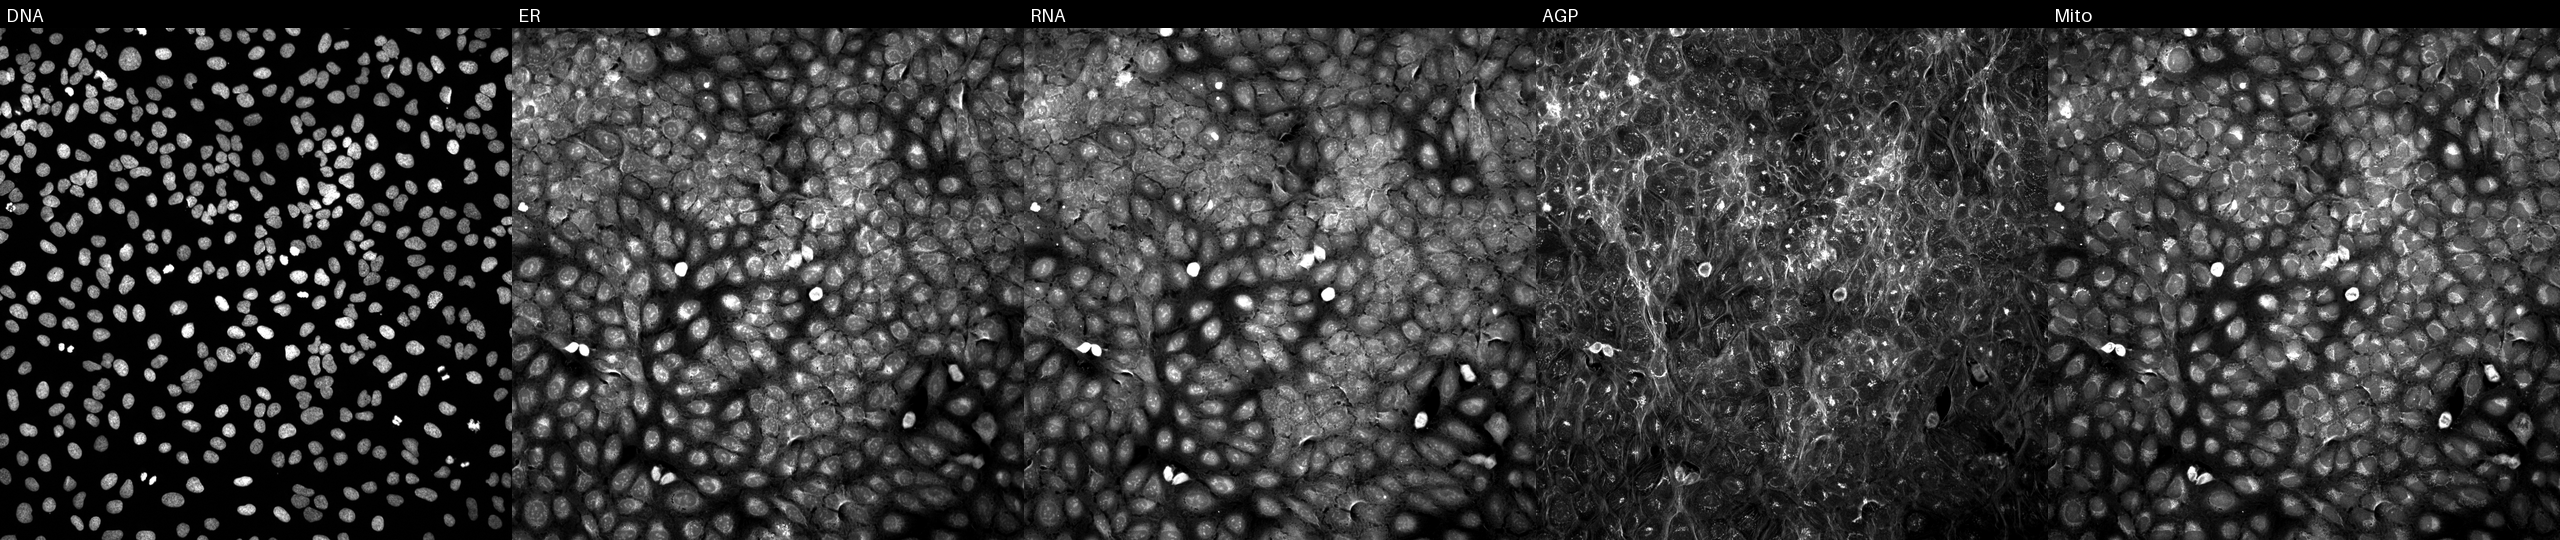
JUMP Cell Painting — TARGET2 plate. U2OS cells exposed to a small-molecule compound. Panels show, left to right, DNA (nuclei); ER (endoplasmic reticulum); RNA (nucleoli and cytoplasmic RNA); AGP (actin cytoskeleton, Golgi, and plasma membrane); Mito (mitochondria).